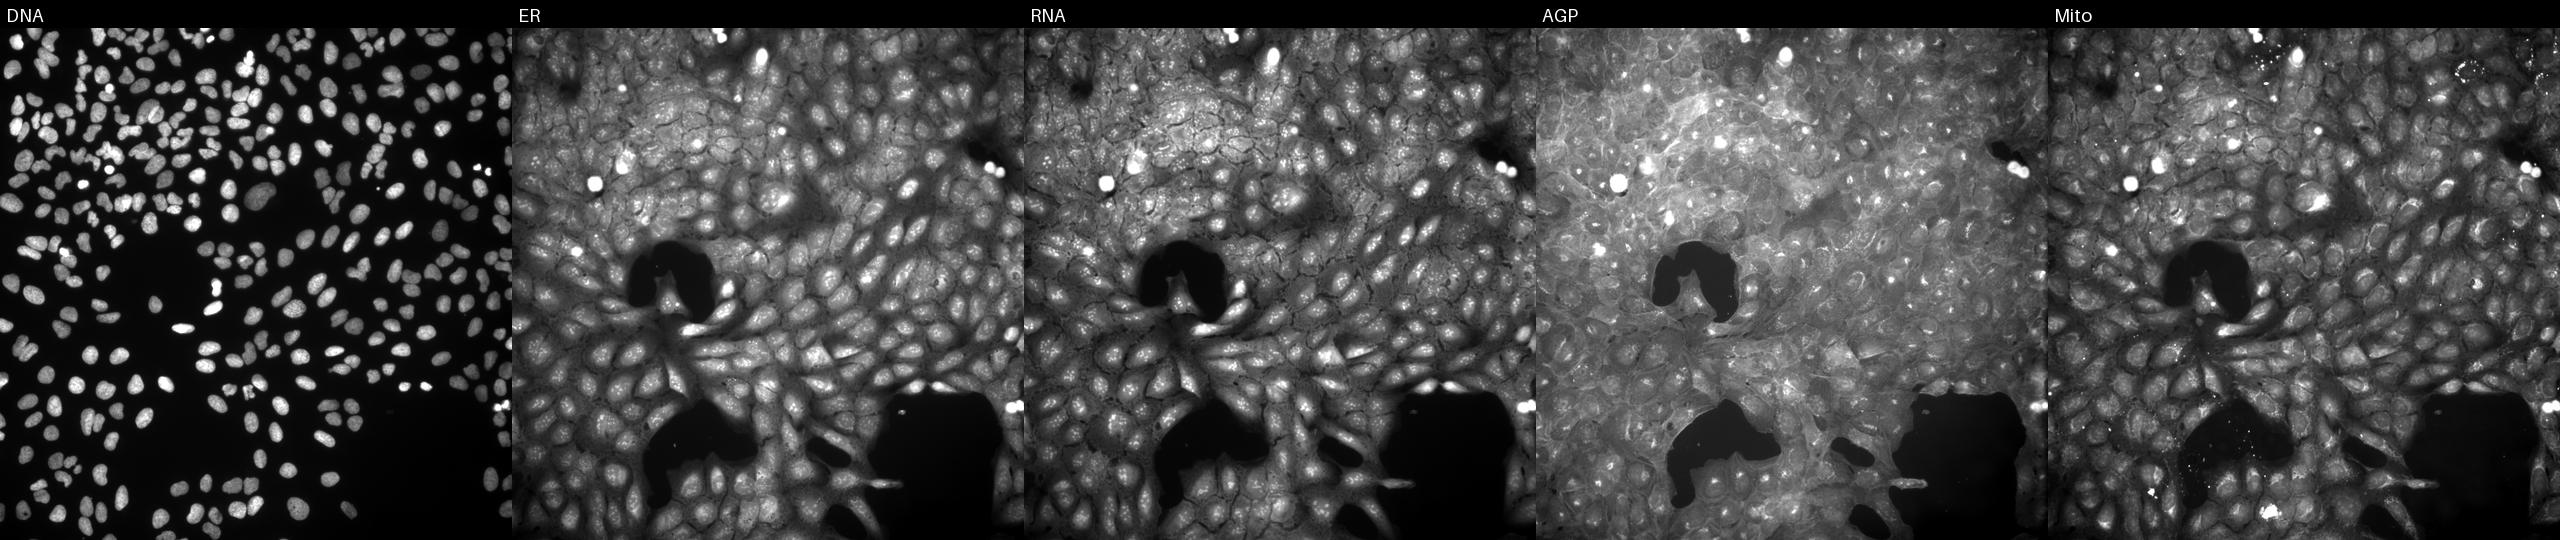
U2OS cells, Cell Painting assay, exposed to a small-molecule compound (InChIKey XNRCEIBOXIEVLI-UHFFFAOYSA-N) [SMILES: O=C(NCc1nc(-c2ccccc2)cs1)c1ccccc1]. Panels show, left to right, DNA (nuclei); ER (endoplasmic reticulum); RNA (nucleoli and cytoplasmic RNA); AGP (actin cytoskeleton, Golgi, and plasma membrane); Mito (mitochondria). Each panel is percentile-stretched 16-bit fluorescence.